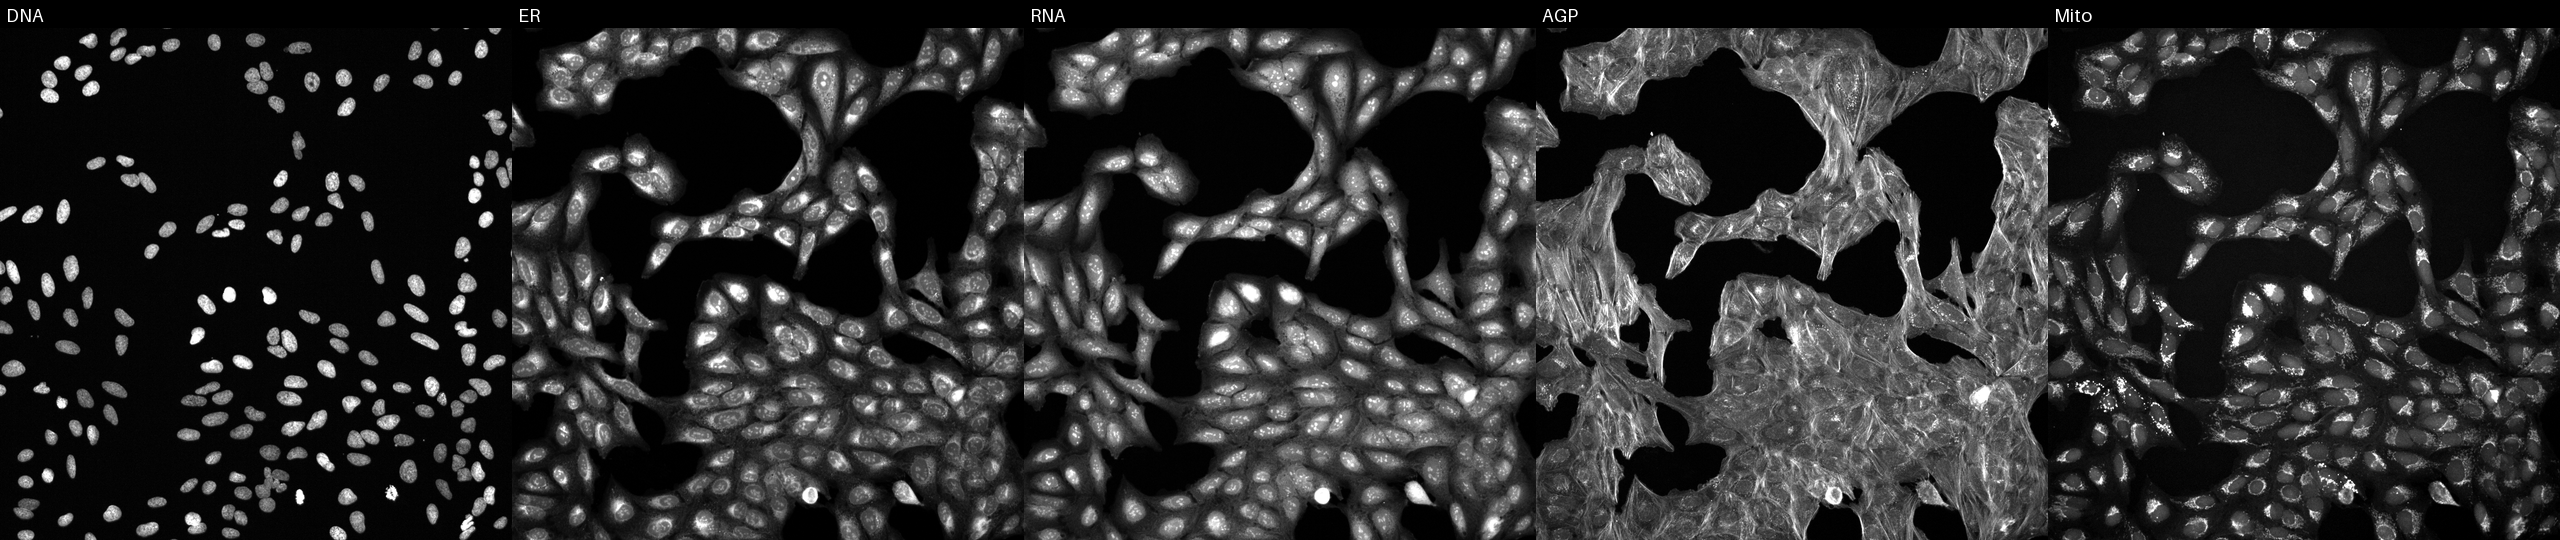
High-content fluorescence microscopy (Cell Painting). Cell line: U2OS. Perturbation: exposed to a small-molecule compound [SMILES: COc1ccc(C)cc1NC(=O)C(=O)NCC(c1ccsc1)N1CCCCCC1] (JUMP id JCP2022_066576). Panels show, left to right, Hoechst 33342, concanavalin A, SYTO 14, phalloidin and WGA, MitoTracker.